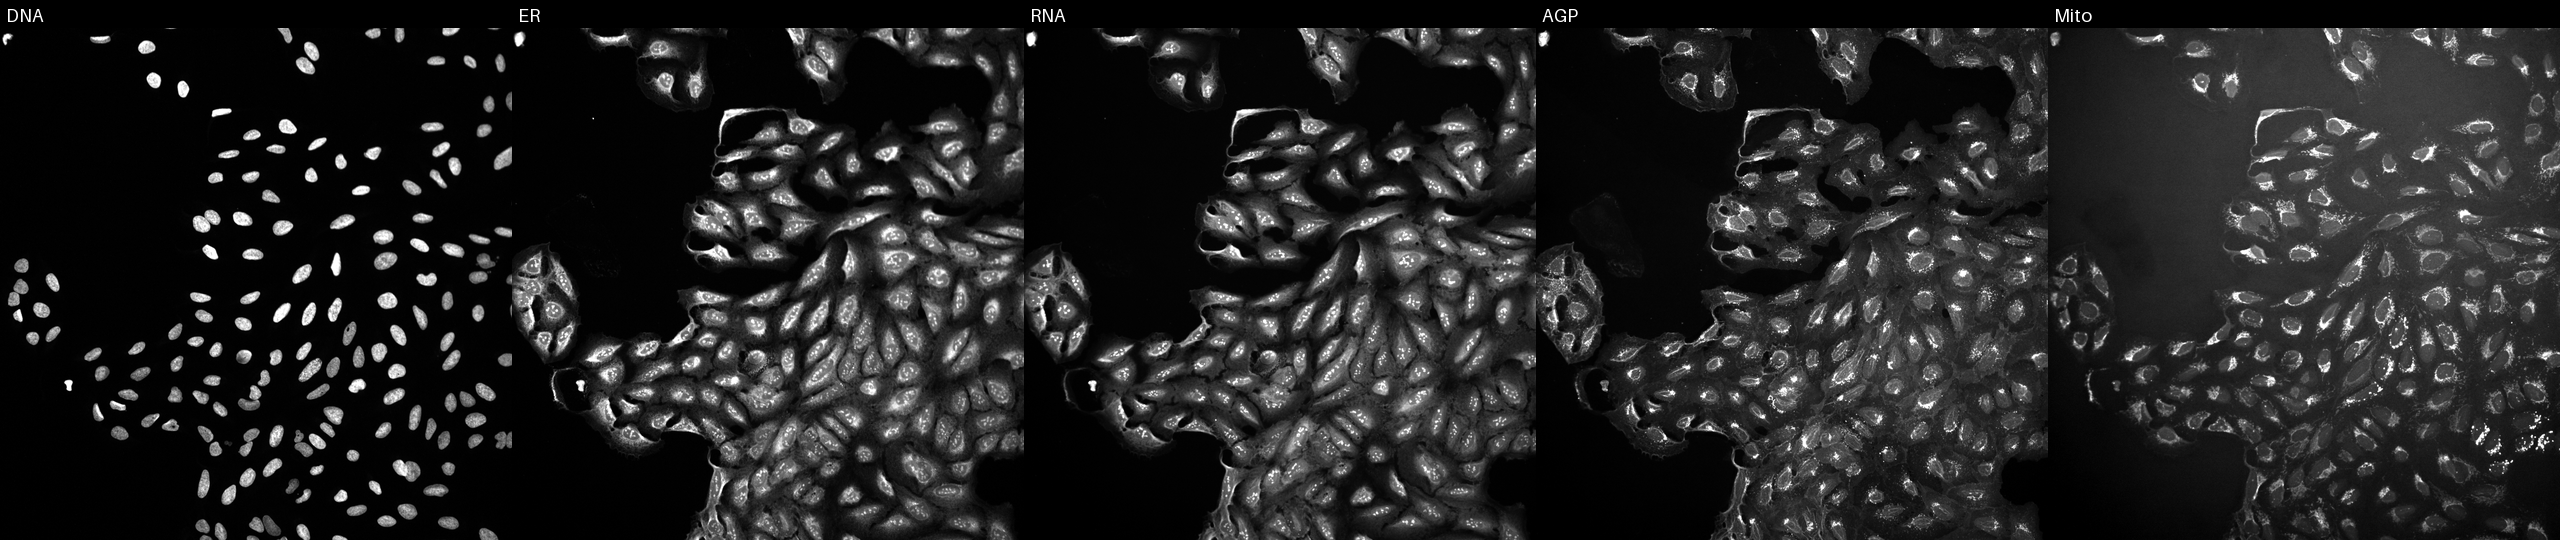
High-content fluorescence microscopy (Cell Painting). Cell line: U2OS. Perturbation: exposed to a small-molecule compound (InChIKey FHPOTBQOUBMMCI-UHFFFAOYSA-N) [SMILES: FCc1ccc(OCCOc2ccc(Cl)cc2Cl)c(Cl)n1] (JUMP id JCP2022_020718). The five panels, left to right, show DNA (nuclei); ER (endoplasmic reticulum); RNA (nucleoli and cytoplasmic RNA); AGP (actin cytoskeleton, Golgi, and plasma membrane); Mito (mitochondria).